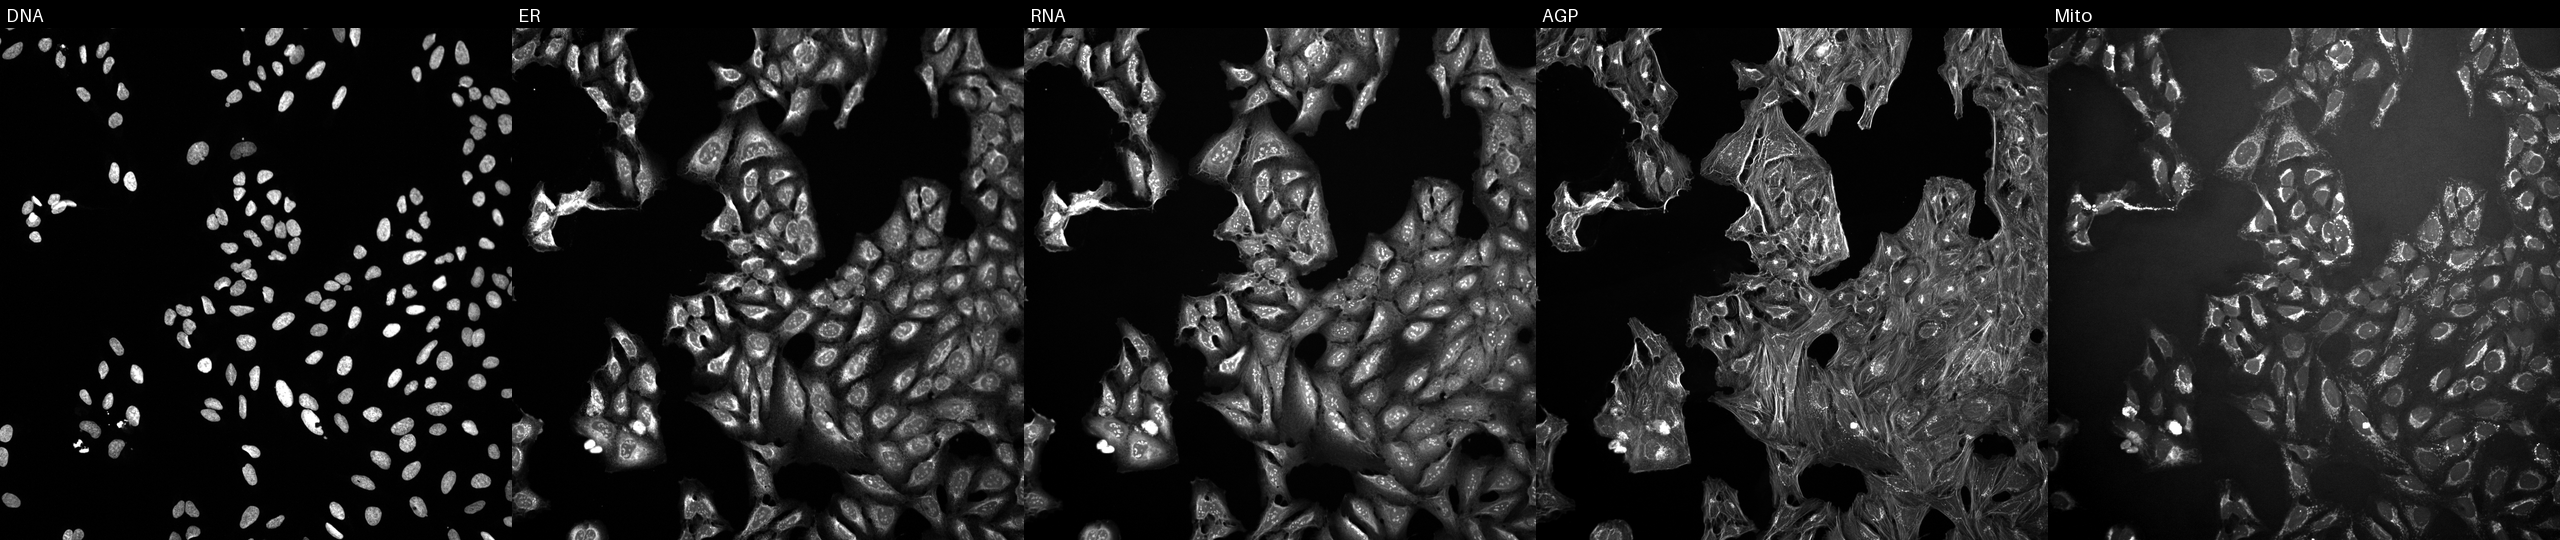
The five panels, left to right, show DNA (nuclei); ER (endoplasmic reticulum); RNA (nucleoli and cytoplasmic RNA); AGP (actin cytoskeleton, Golgi, and plasma membrane); Mito (mitochondria). U2OS osteosarcoma cells treated with a small-molecule compound (InChIKey WQDZKOHYCWWHBF-UHFFFAOYSA-N) (JUMP id JCP2022_100452). Cell Painting assay, JUMP-CP dataset.